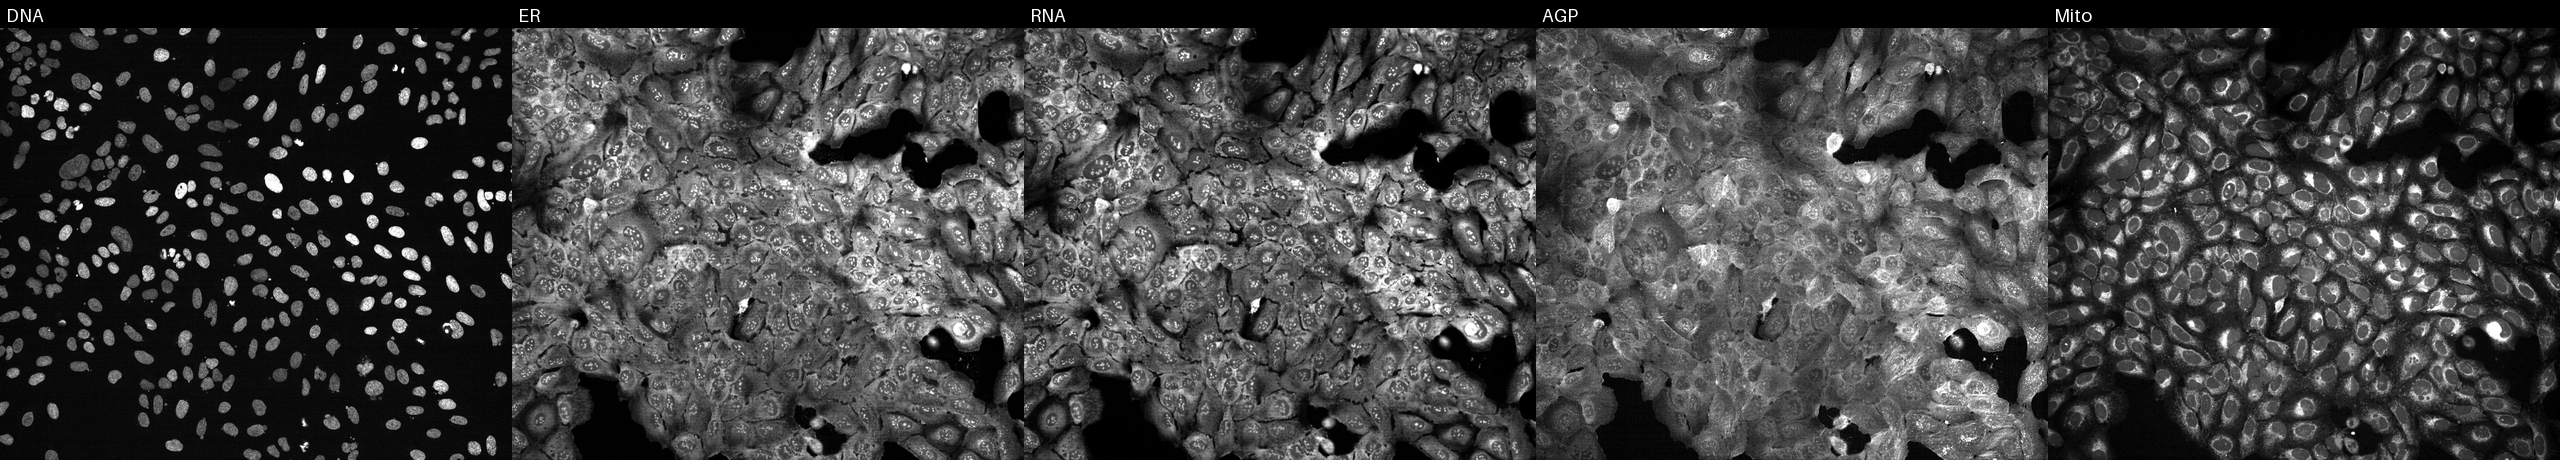
This image strip shows the five Cell Painting channels for a single field of U2OS cells following CRISPR knockout of GJA4. From left to right: DNA, ER, RNA, AGP, and Mito.